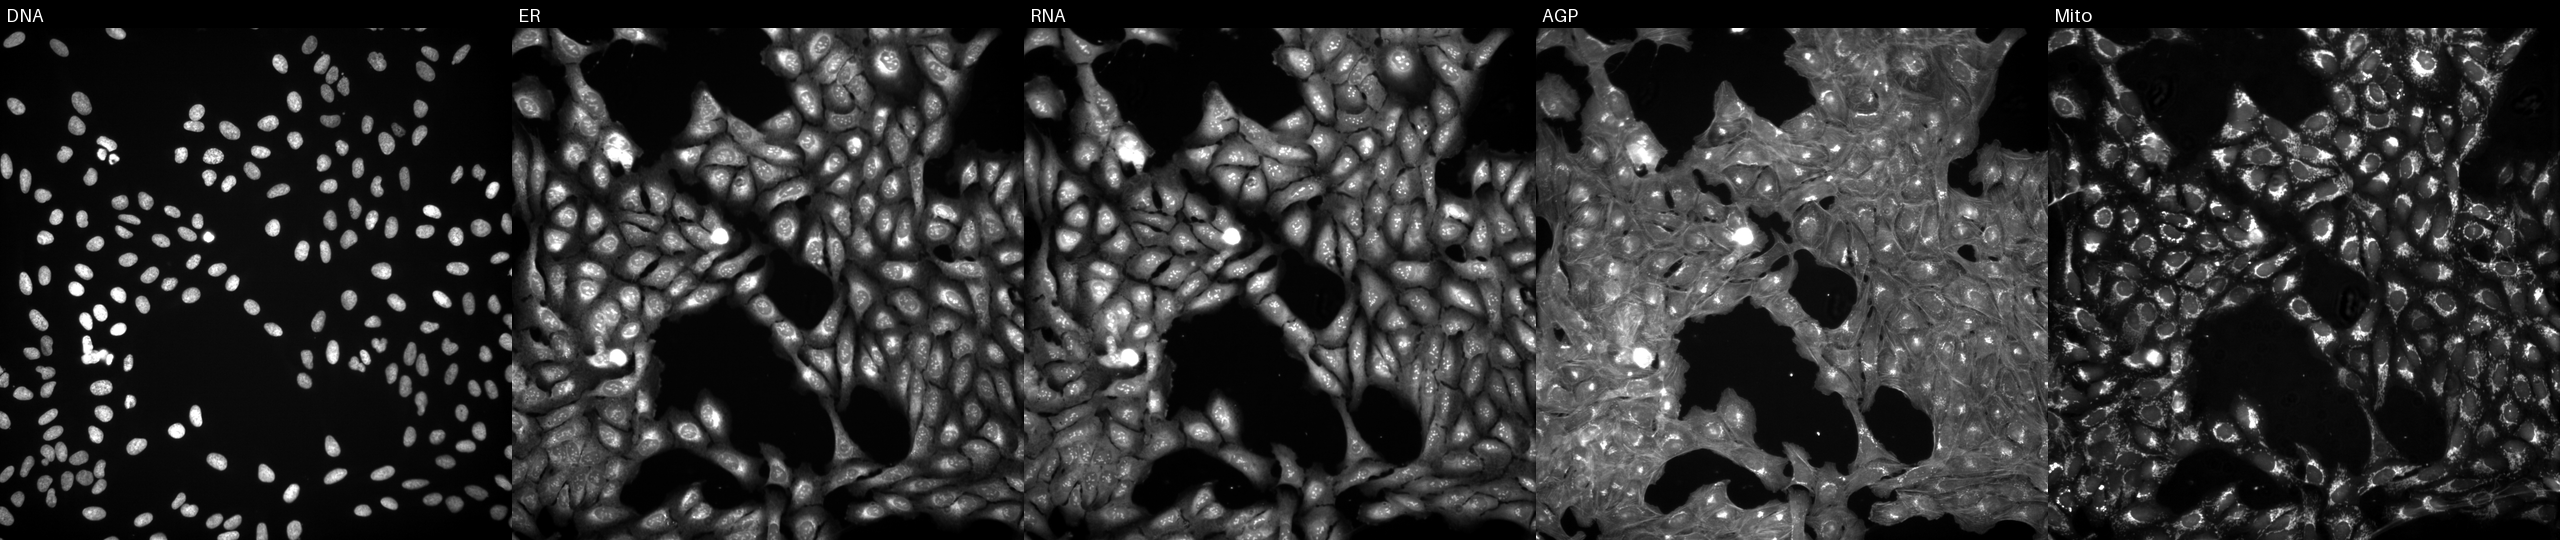
JUMP Cell Painting — COMPOUND plate. U2OS cells exposed to a small-molecule compound (InChIKey ZYZKGCYIFYJMPC-UHFFFAOYSA-N) (JUMP id JCP2022_116577). From left to right: DNA (nuclei); ER (endoplasmic reticulum); RNA (nucleoli and cytoplasmic RNA); AGP (actin cytoskeleton, Golgi, and plasma membrane); Mito (mitochondria).